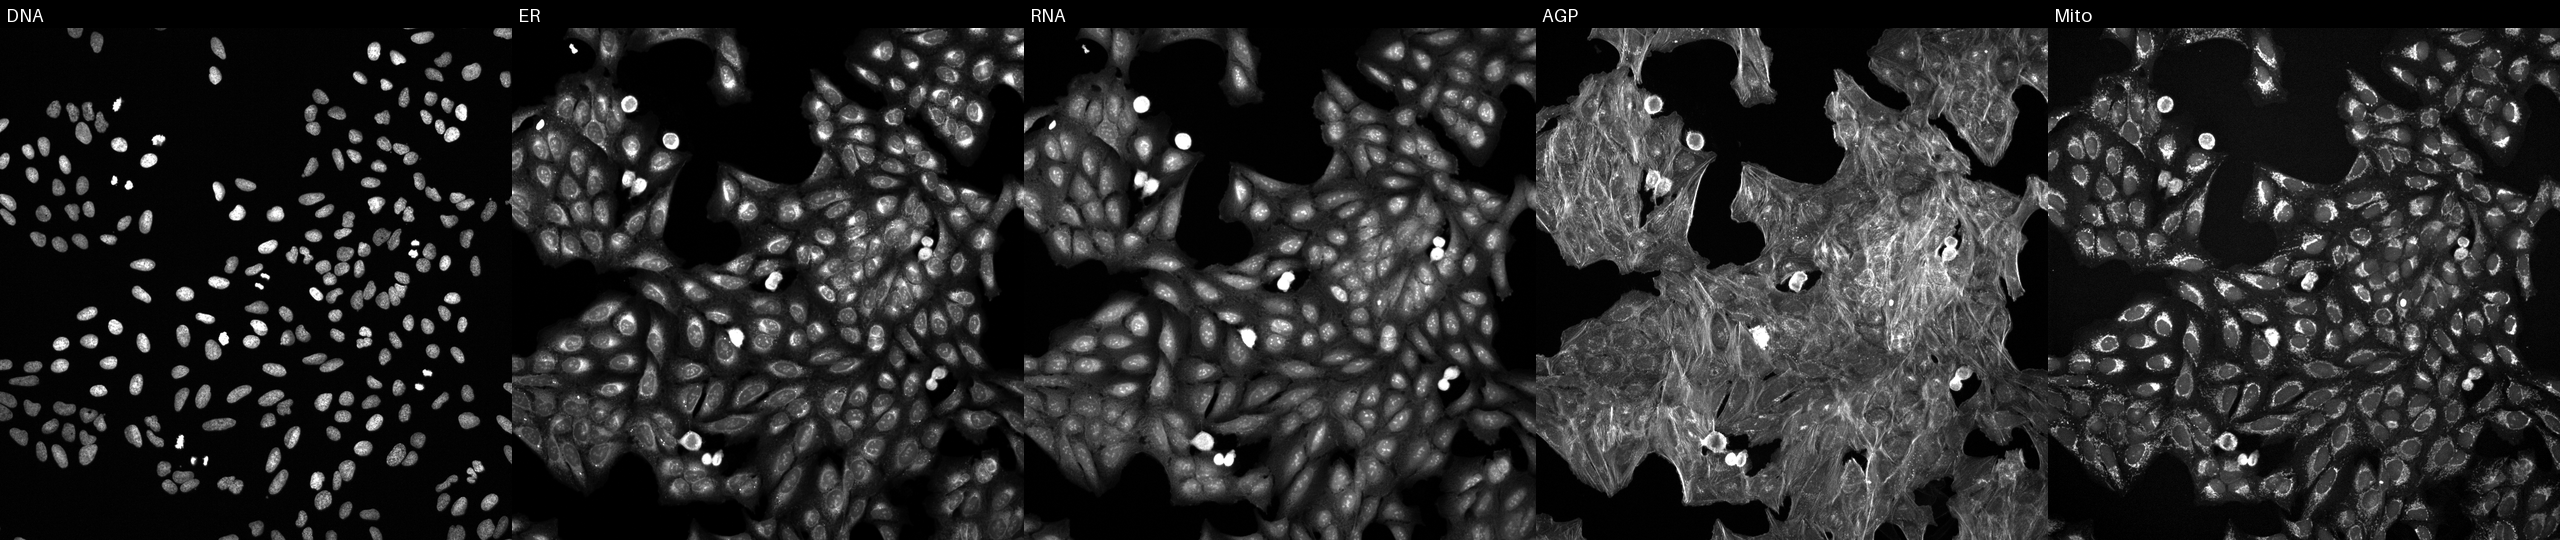
This image strip shows the five Cell Painting channels for a single field of U2OS cells exposed to a small-molecule compound (InChIKey XBTZXUULVMUUBA-UHFFFAOYSA-N) (JUMP id JCP2022_102660). The five panels, left to right, show DNA, ER, RNA, AGP, and Mito. Source 6, plate 110000293082, well F17.